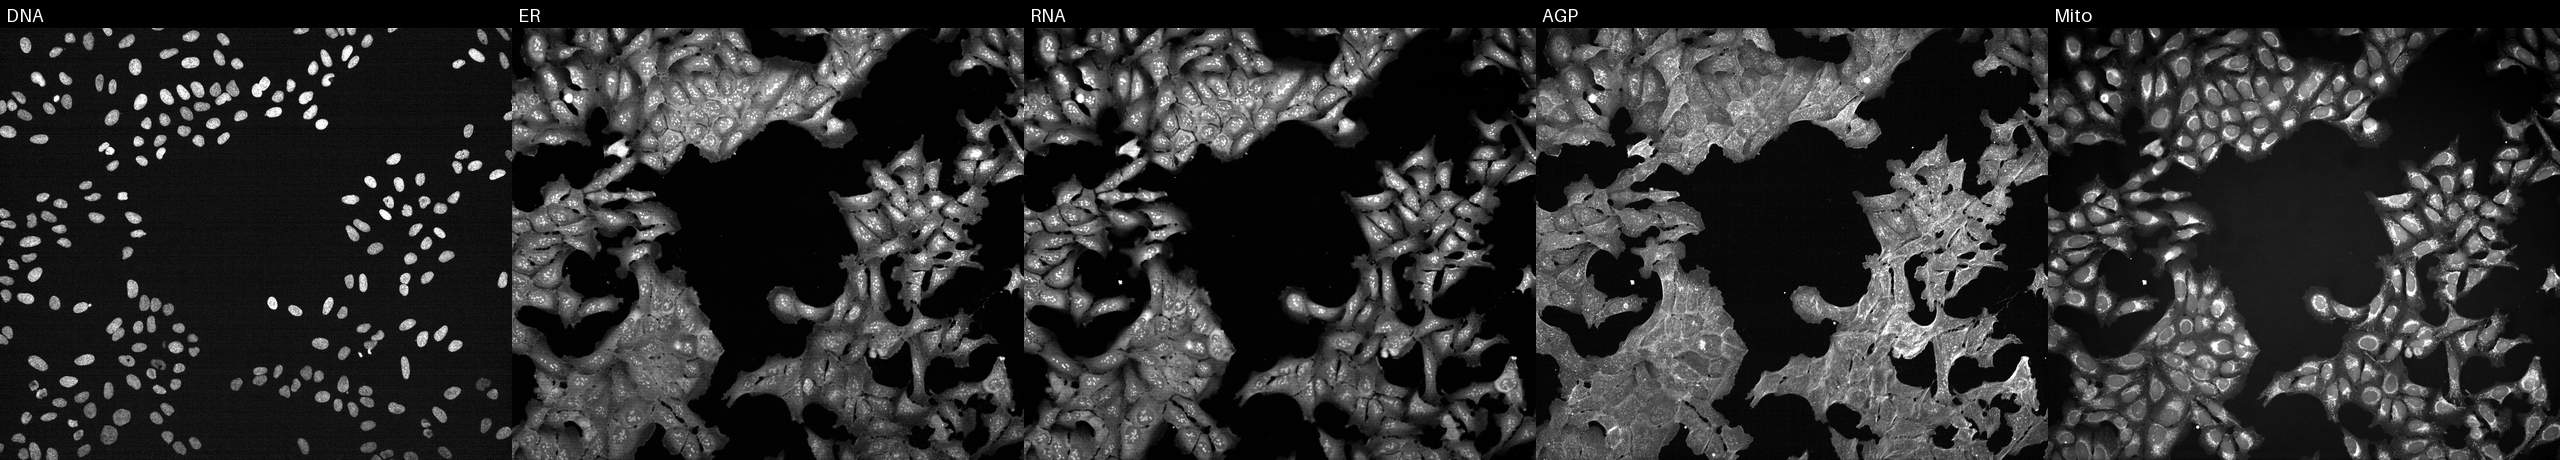
JUMP Cell Painting — TARGET2 plate. U2OS cells perturbed with a small-molecule compound (JUMP id JCP2022_078581). Channels (left→right): DNA, ER, RNA, AGP, and Mito.